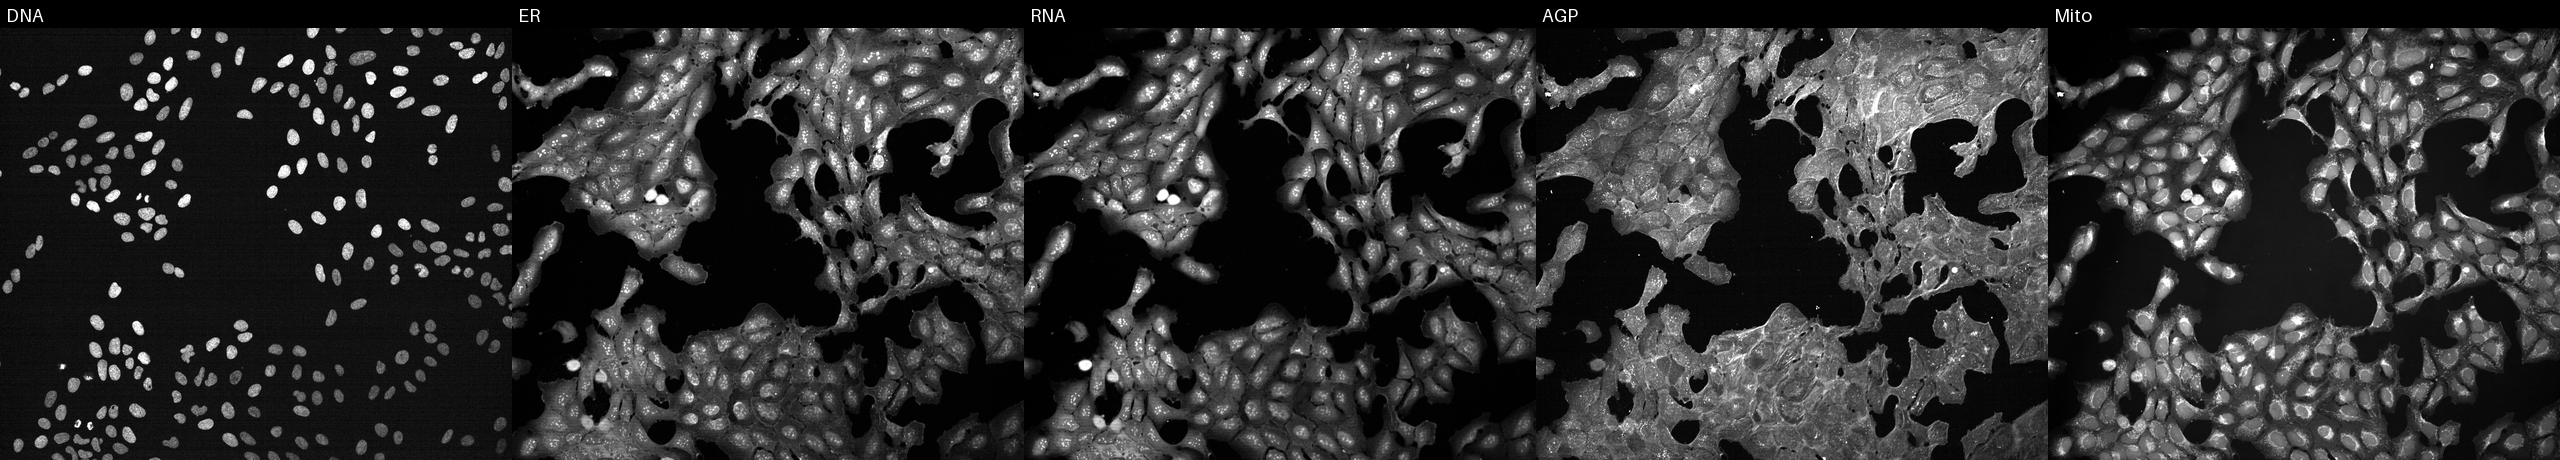
High-content fluorescence microscopy (Cell Painting). Cell line: U2OS. Perturbation: exposed to a small-molecule compound (InChIKey JDVVGAQPNNXQDW-UHFFFAOYSA-N). From left to right: DNA, ER, RNA, AGP, and Mito.